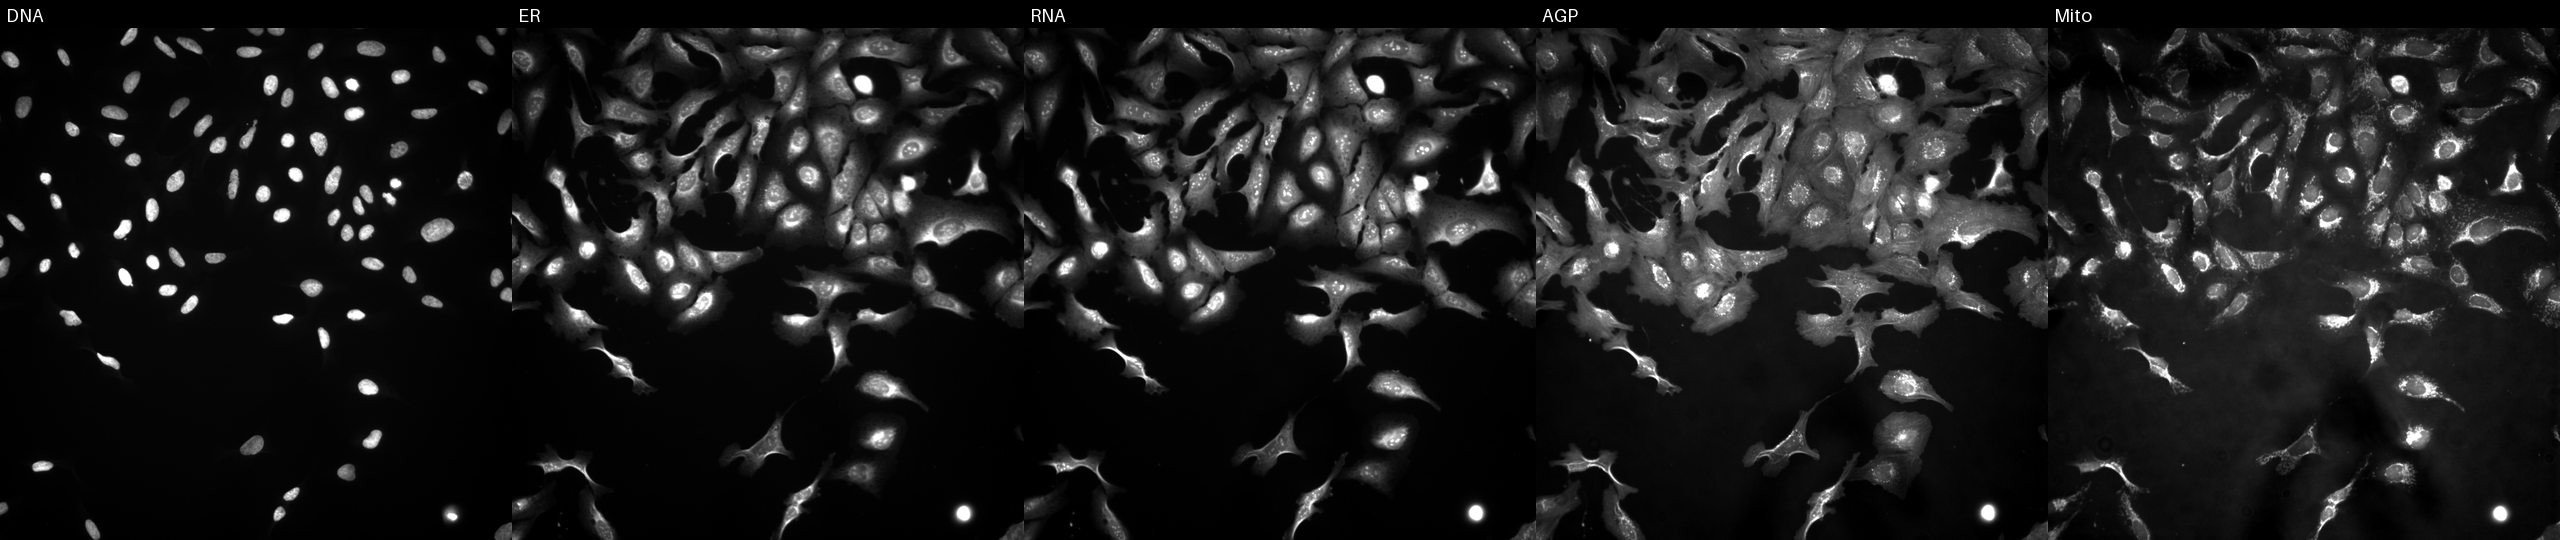
Five-channel Cell Painting image of U2OS cells overexpressing INTS10 via ORF transduction. Panels show, left to right, DNA (nuclei); ER (endoplasmic reticulum); RNA (nucleoli and cytoplasmic RNA); AGP (actin cytoskeleton, Golgi, and plasma membrane); Mito (mitochondria).